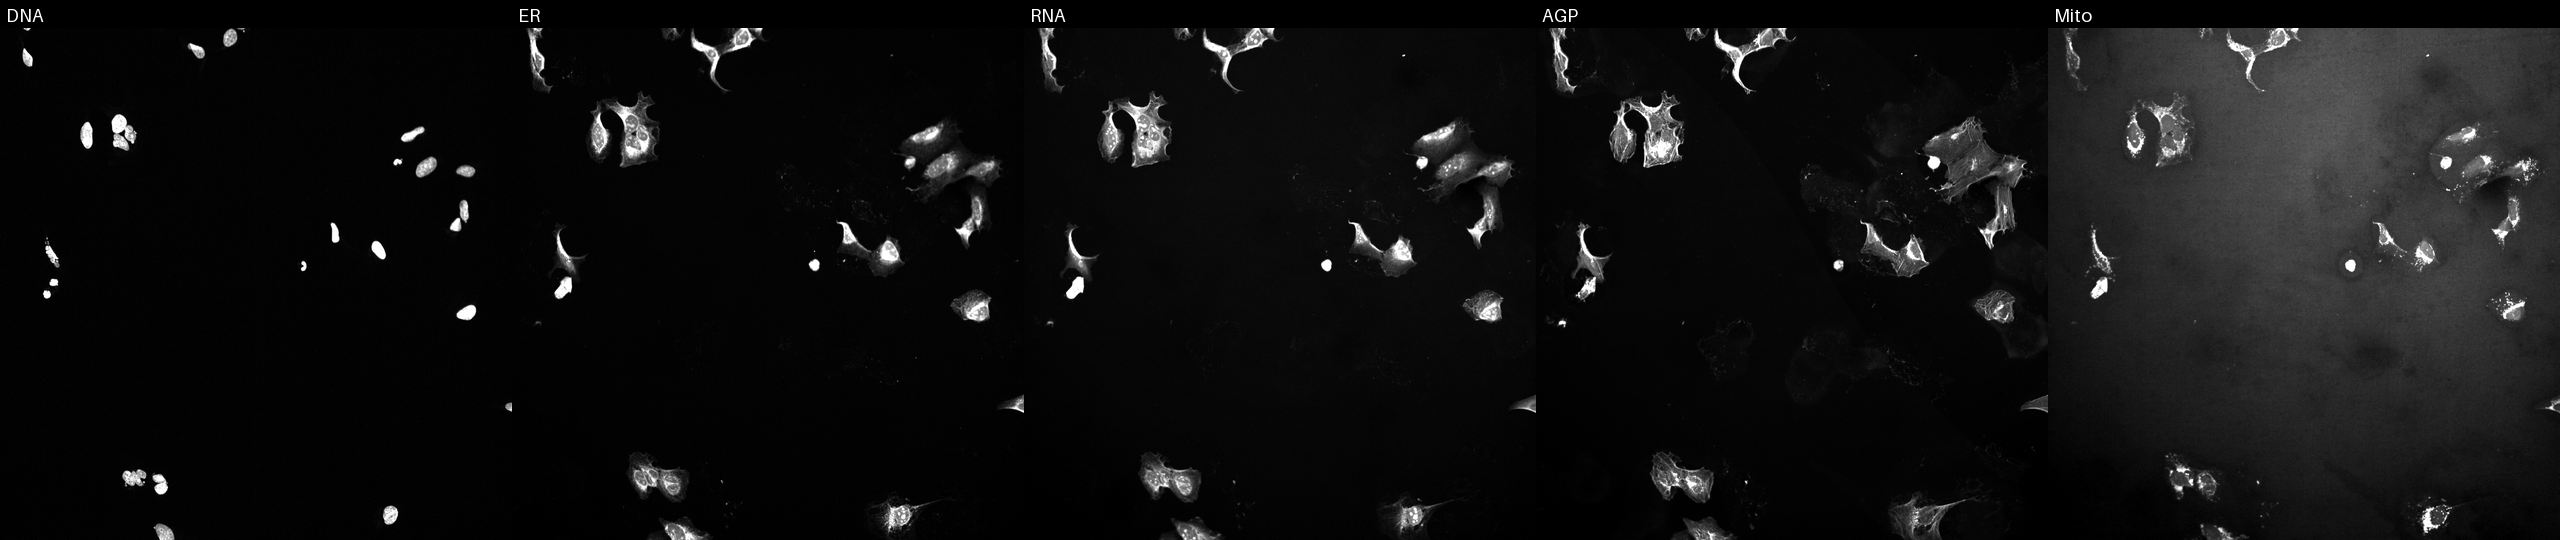
JUMP Cell Painting — COMPOUND plate. U2OS cells exposed to the positive-control compound TC-S-7004 (JUMP id JCP2022_012818). Channels (left→right): DNA (nuclei); ER (endoplasmic reticulum); RNA (nucleoli and cytoplasmic RNA); AGP (actin cytoskeleton, Golgi, and plasma membrane); Mito (mitochondria). Source 10, plate Dest210531-152324, well H01.